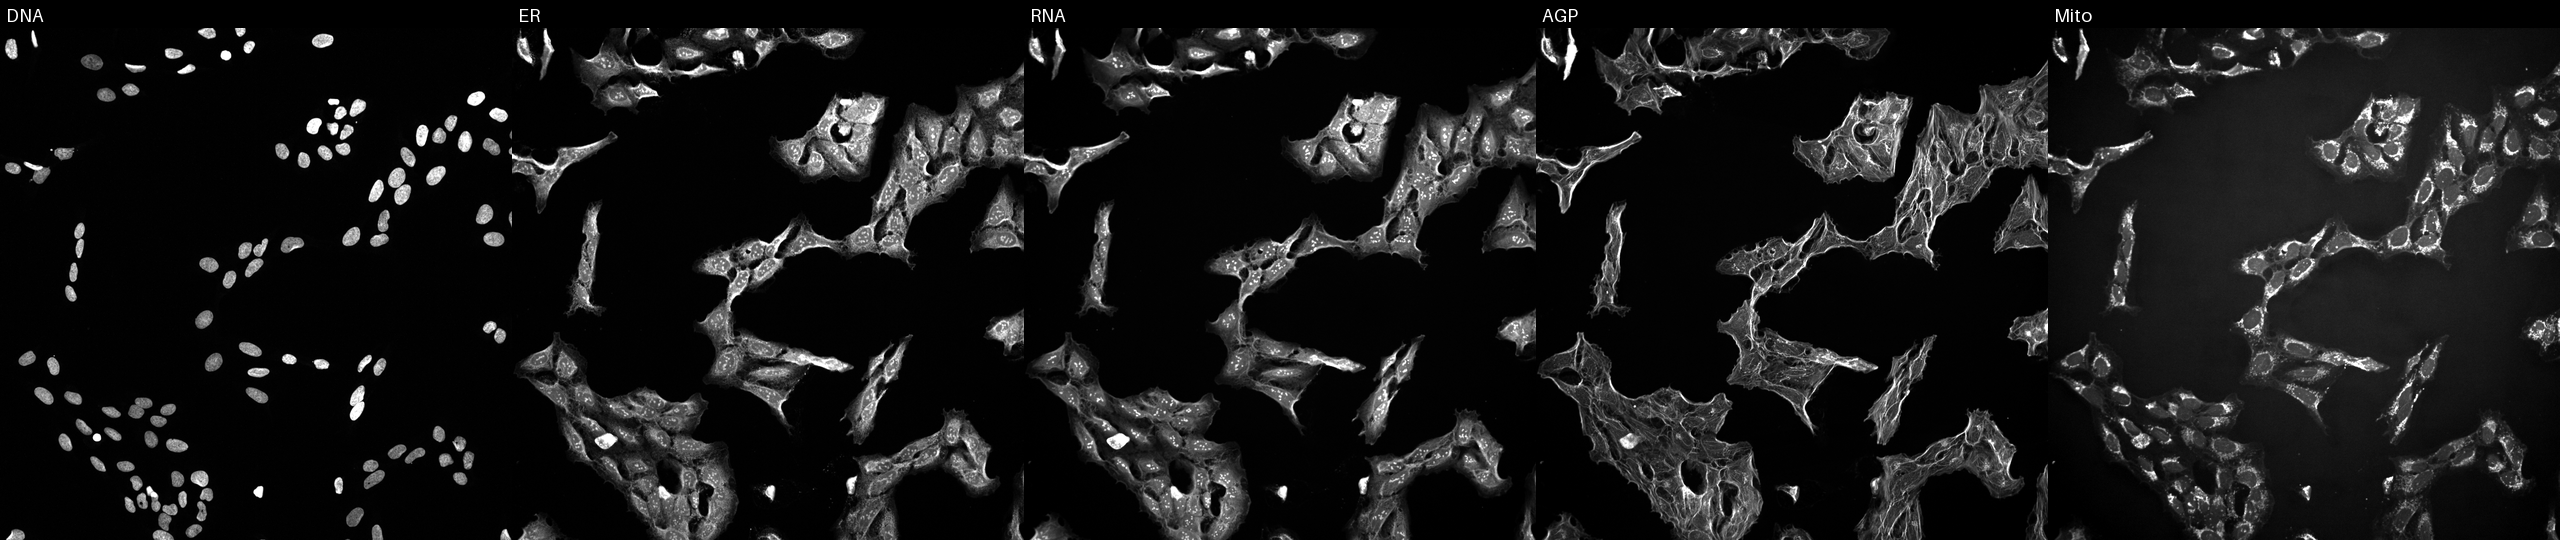
Five-channel Cell Painting image of U2OS cells perturbed with a small-molecule compound (InChIKey PMATZTZNYRCHOR-UHFFFAOYSA-N). Panels show, left to right, Hoechst 33342, concanavalin A, SYTO 14, phalloidin and WGA, MitoTracker. Source 10, plate Dest210727-153003, well L04.